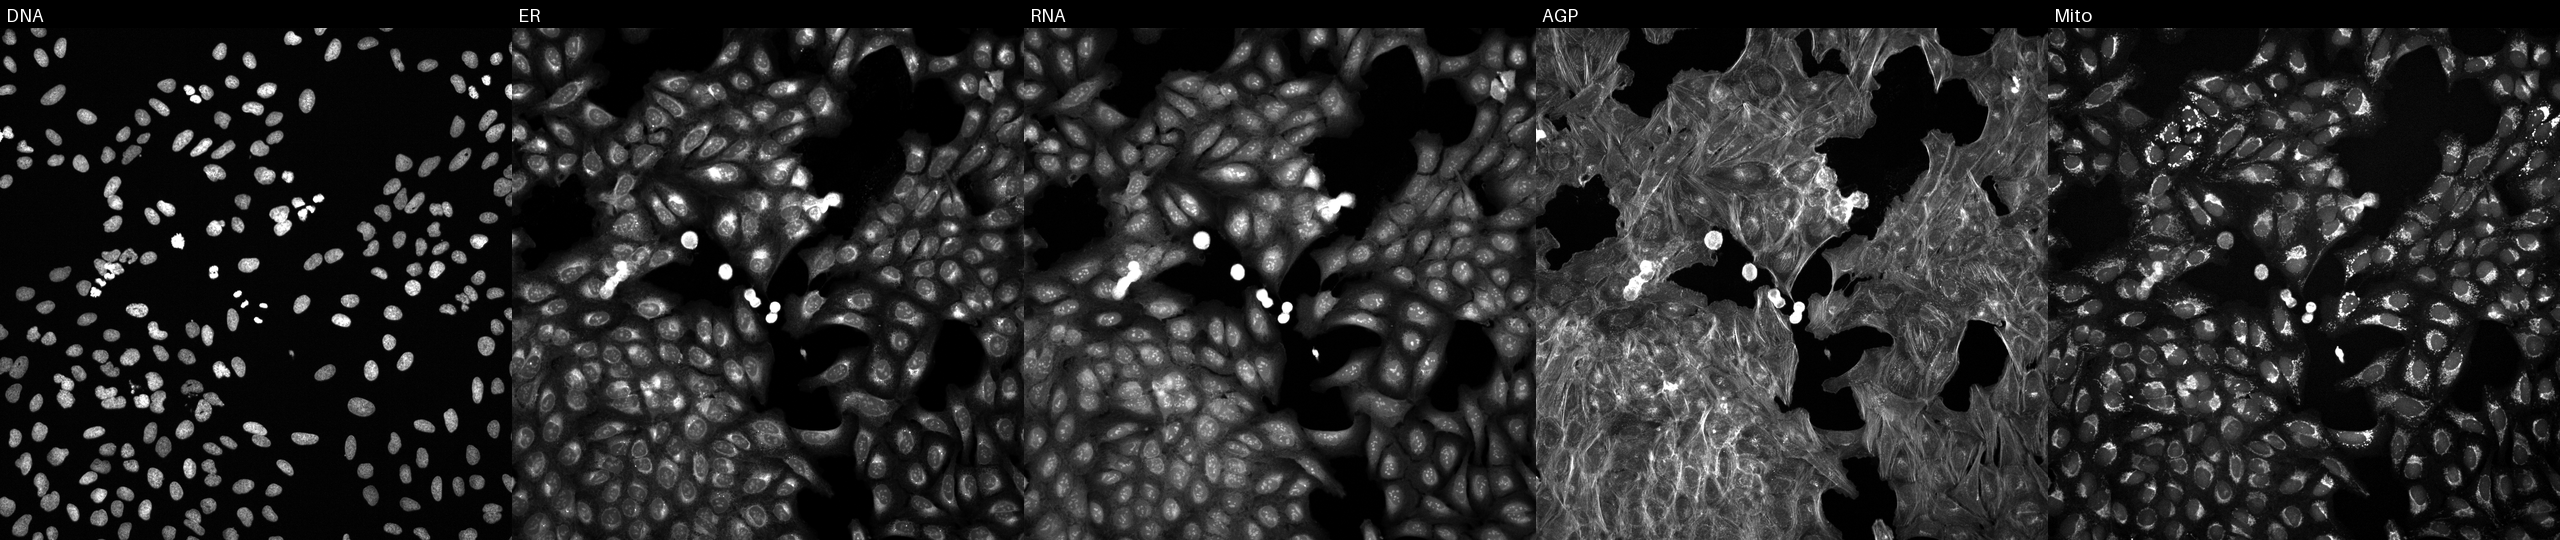
This image strip shows the five Cell Painting channels for a single field of U2OS cells treated with DMSO vehicle only (negative control) (JUMP id JCP2022_033924). From left to right: DNA (nuclei); ER (endoplasmic reticulum); RNA (nucleoli and cytoplasmic RNA); AGP (actin cytoskeleton, Golgi, and plasma membrane); Mito (mitochondria).